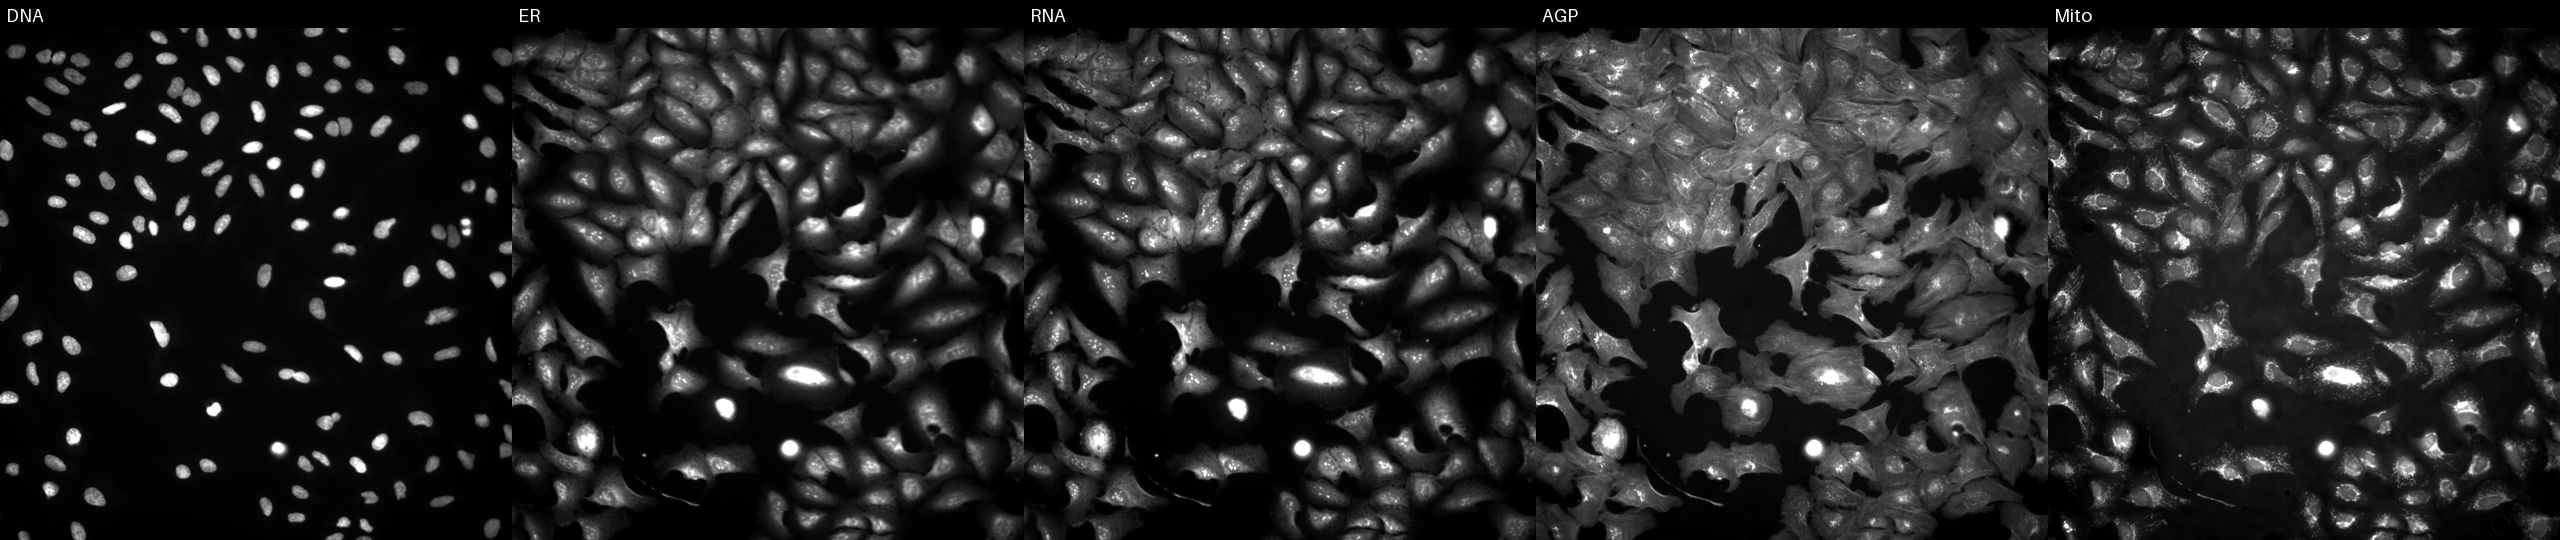
Five-channel Cell Painting image of U2OS cells transduced with an ORF construct for ACTRT3. The five panels, left to right, show DNA (nuclei); ER (endoplasmic reticulum); RNA (nucleoli and cytoplasmic RNA); AGP (actin cytoskeleton, Golgi, and plasma membrane); Mito (mitochondria). Source 4, plate BR00124784, well C20.